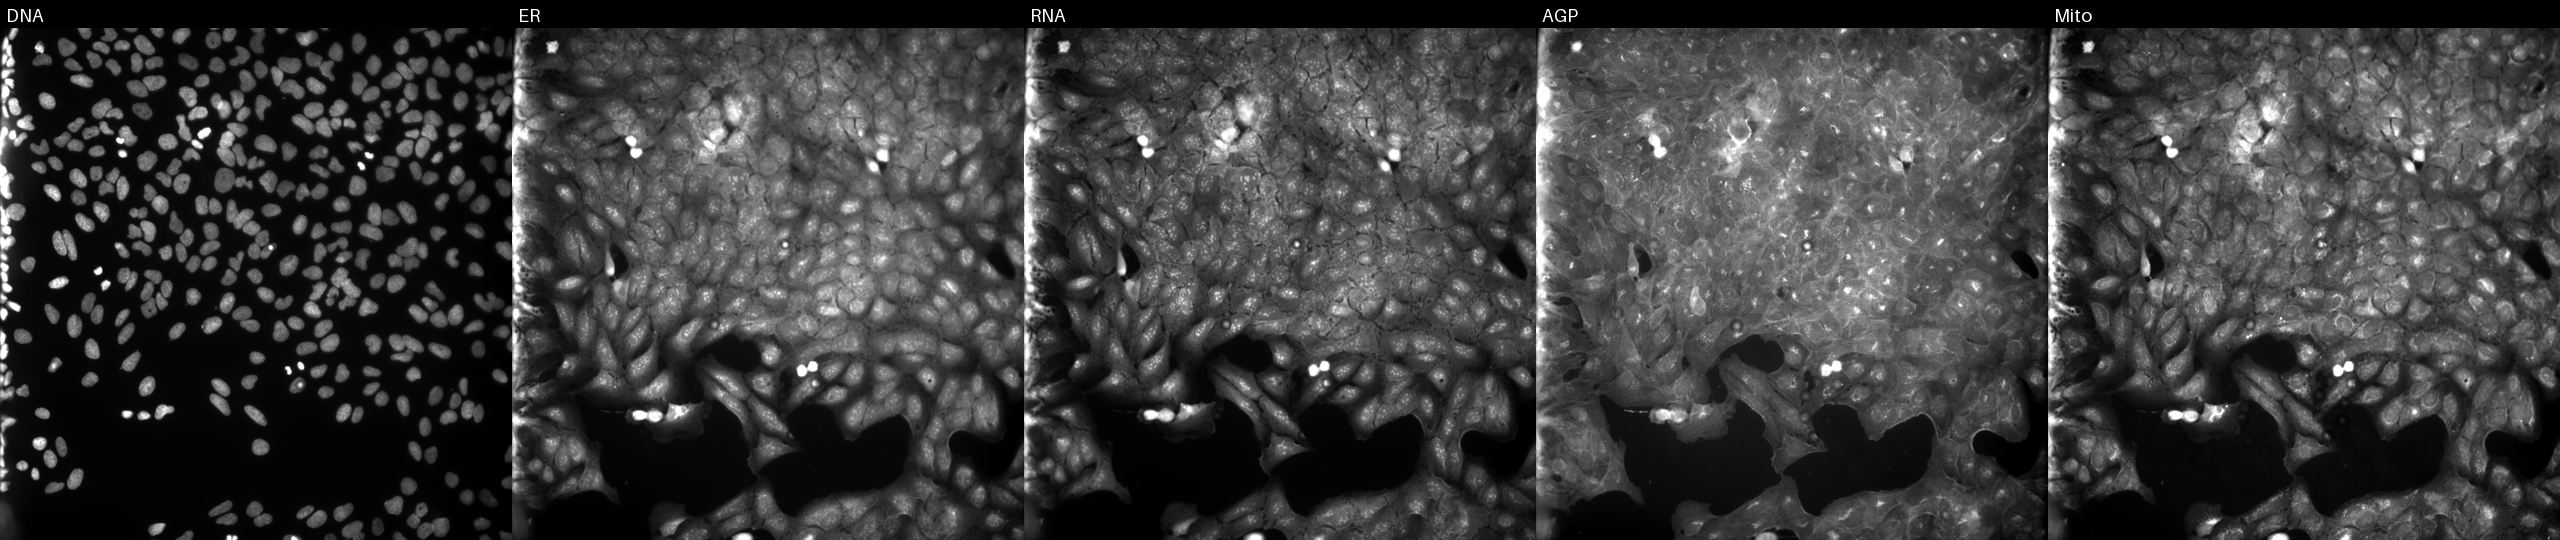
The five panels, left to right, show Hoechst 33342, concanavalin A, SYTO 14, phalloidin and WGA, MitoTracker. U2OS osteosarcoma cells exposed to a small-molecule compound (InChIKey JGFAFLDHQWIROX-UHFFFAOYSA-N) (JUMP id JCP2022_039586). Cell Painting assay, JUMP-CP dataset. Source 9, plate GR00003381, well O08.